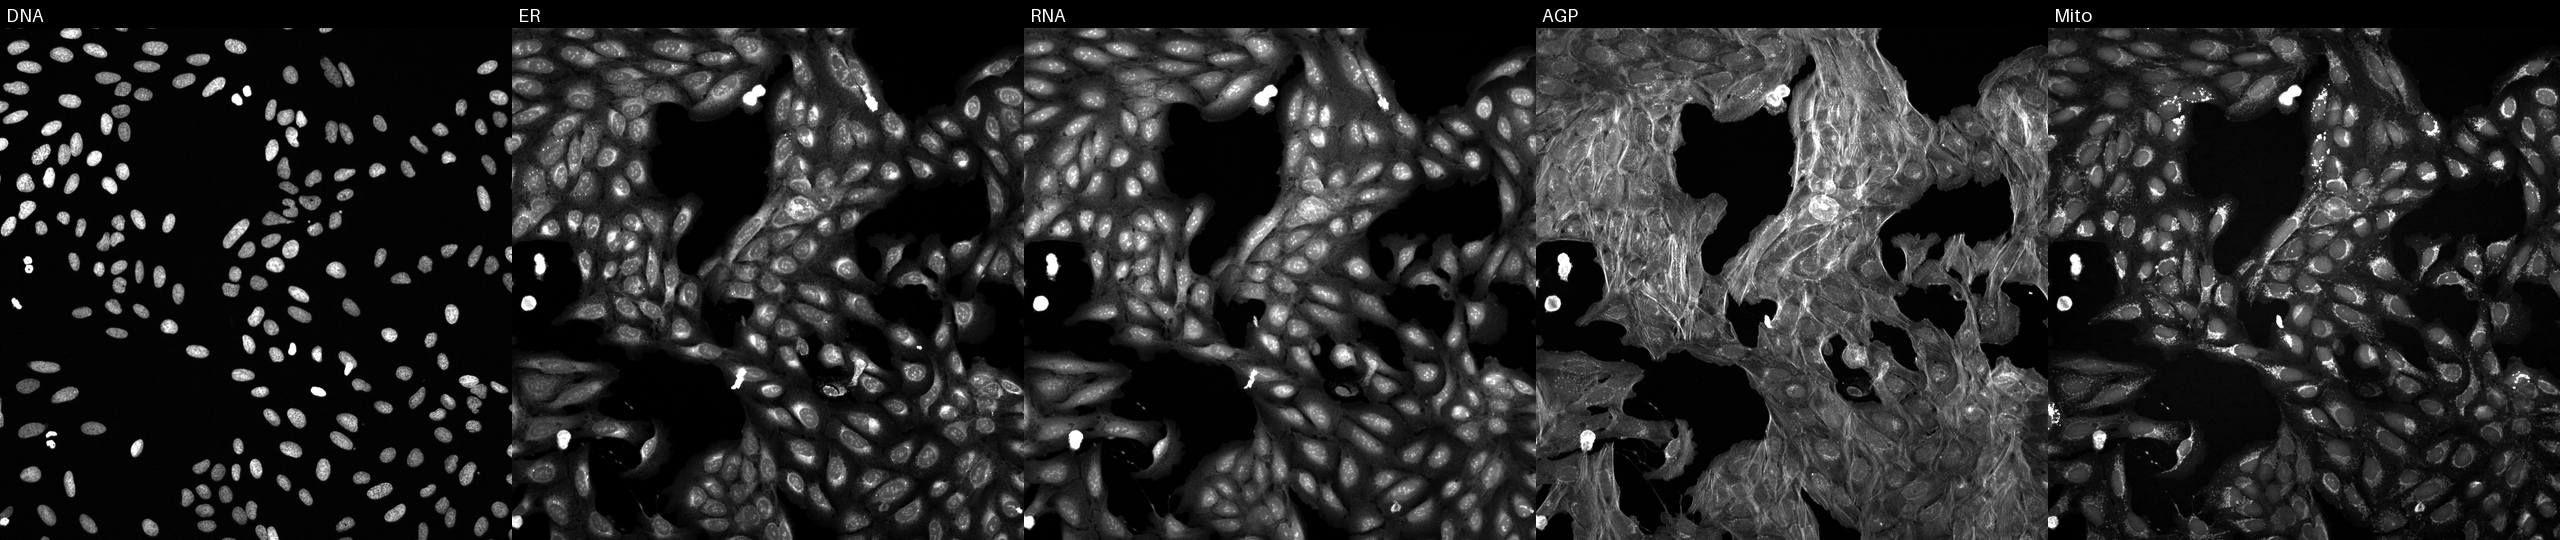
Panels show, left to right, Hoechst 33342, concanavalin A, SYTO 14, phalloidin and WGA, MitoTracker. U2OS osteosarcoma cells perturbed with a small-molecule compound (InChIKey AGNWVEJTZJIJIM-UHFFFAOYSA-N). Cell Painting assay, JUMP-CP dataset.